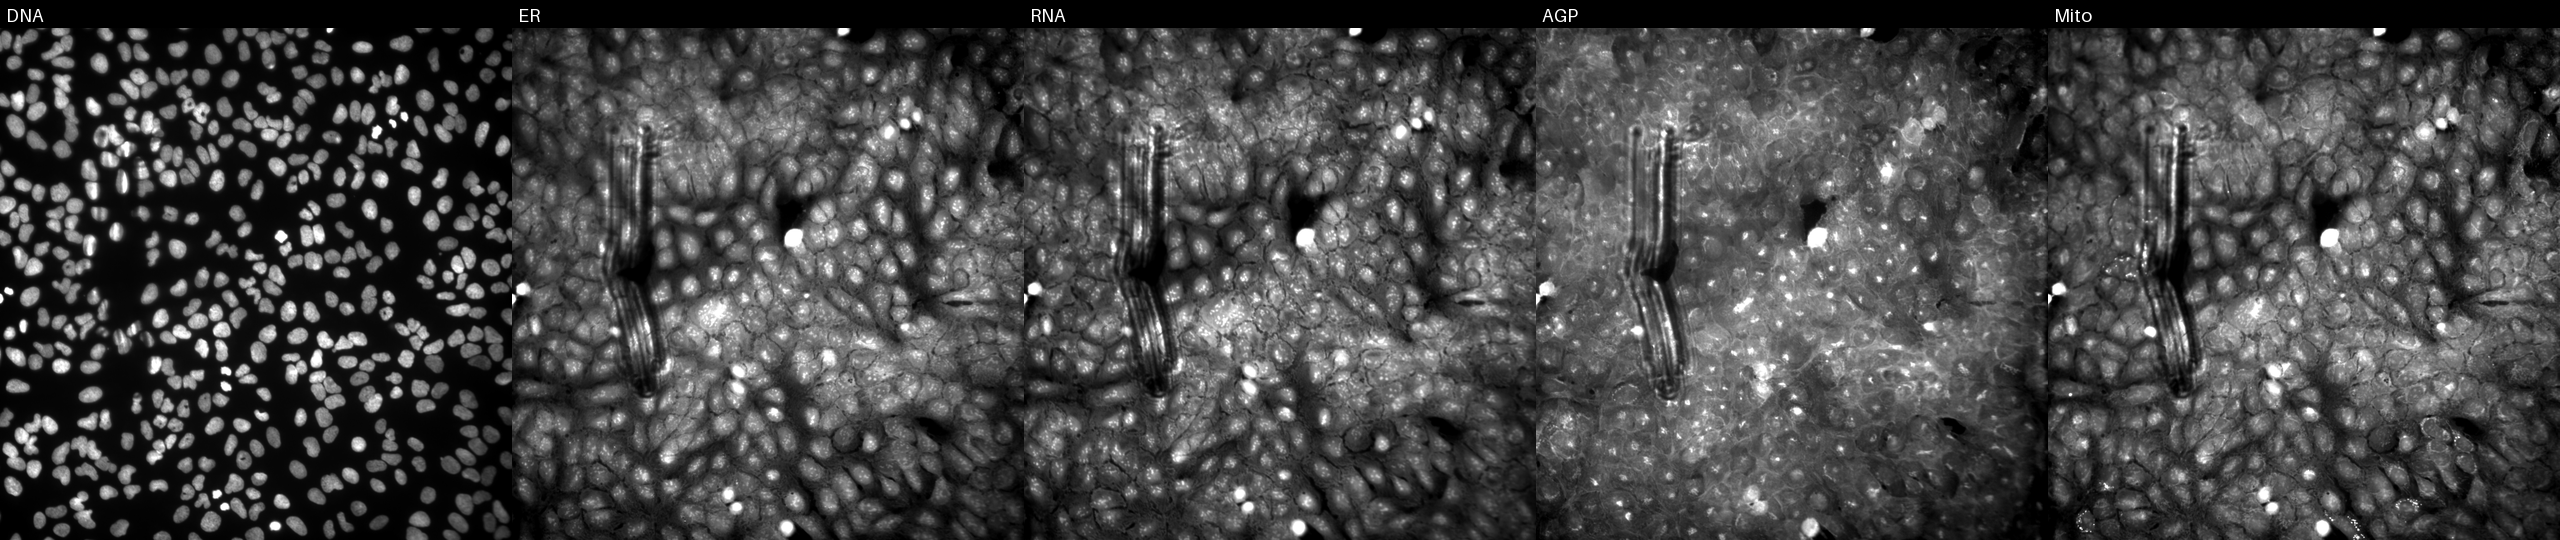
High-content fluorescence microscopy (Cell Painting). Cell line: U2OS. Perturbation: treated with a small-molecule compound (InChIKey SYUJGOWWFRBILM-UHFFFAOYSA-N) [SMILES: O=C(CSc1n[nH]c(-c2ccco2)n1)c1ccc(Cl)cc1]. Channels (left→right): DNA (nuclei); ER (endoplasmic reticulum); RNA (nucleoli and cytoplasmic RNA); AGP (actin cytoskeleton, Golgi, and plasma membrane); Mito (mitochondria).